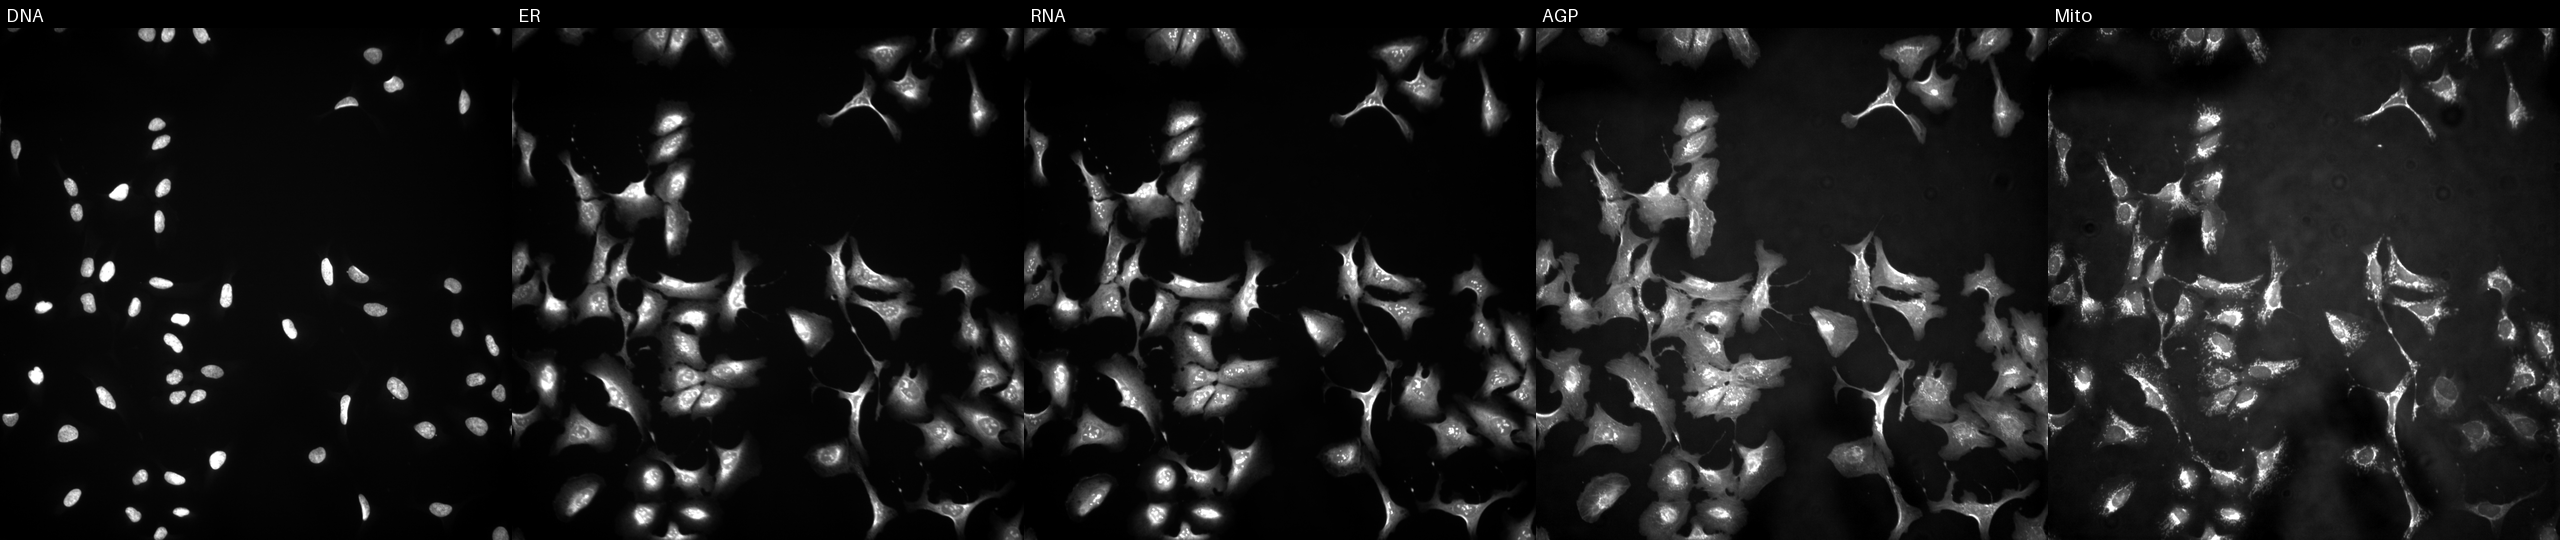
This image strip shows the five Cell Painting channels for a single field of U2OS cells transduced with an ORF construct for RPL18. Channels (left→right): DNA (nuclei); ER (endoplasmic reticulum); RNA (nucleoli and cytoplasmic RNA); AGP (actin cytoskeleton, Golgi, and plasma membrane); Mito (mitochondria).